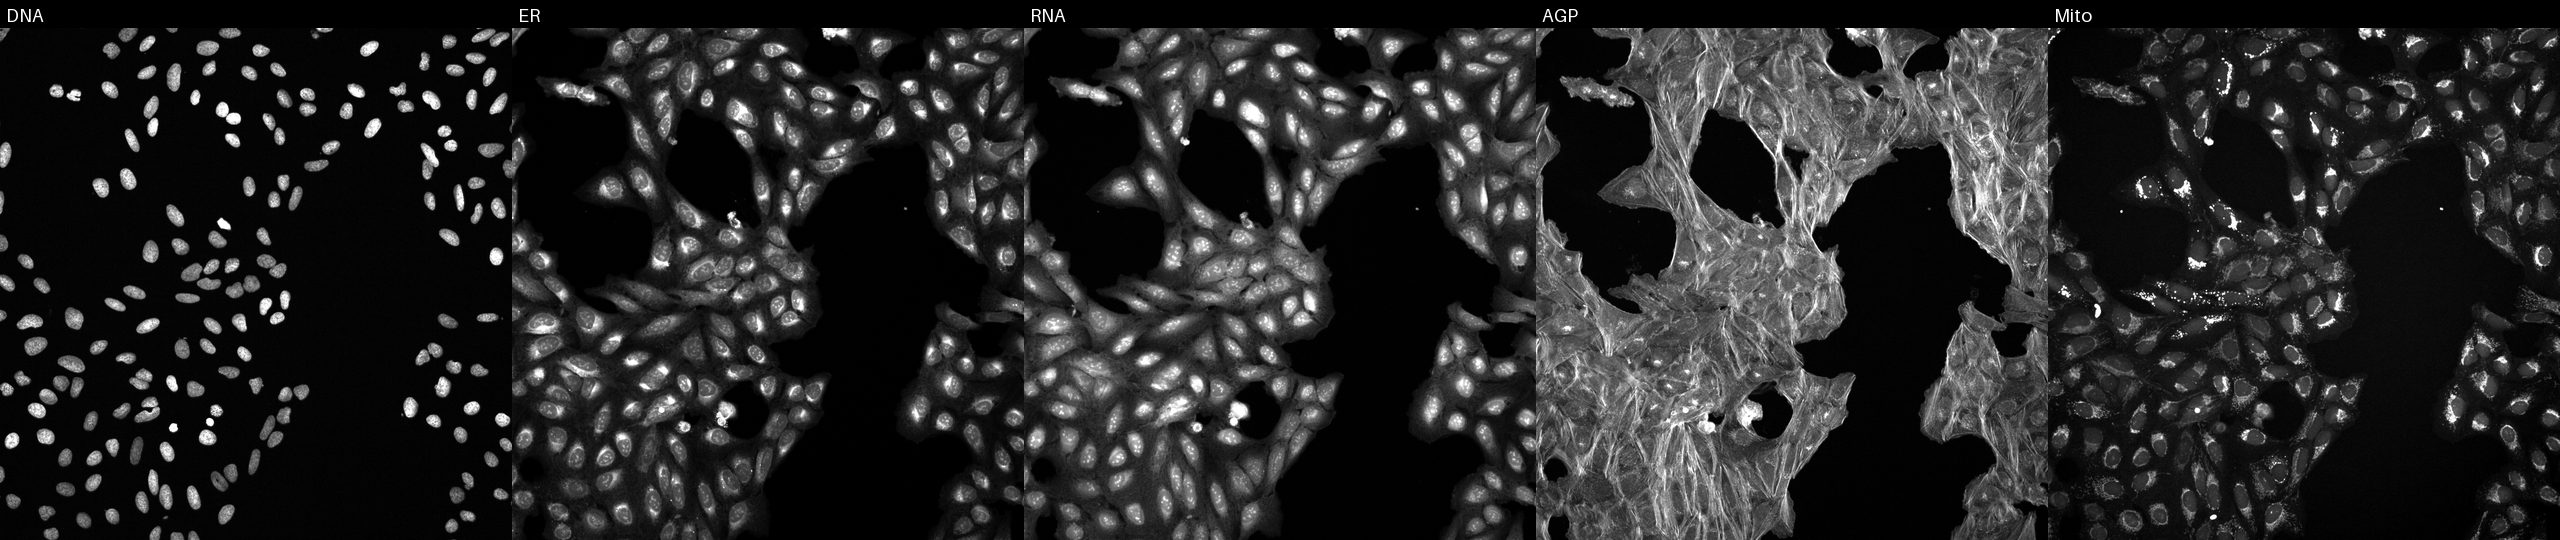
JUMP Cell Painting — COMPOUND plate. U2OS cells treated with a small-molecule compound (JUMP id JCP2022_068663). Channels (left→right): DNA, ER, RNA, AGP, and Mito.